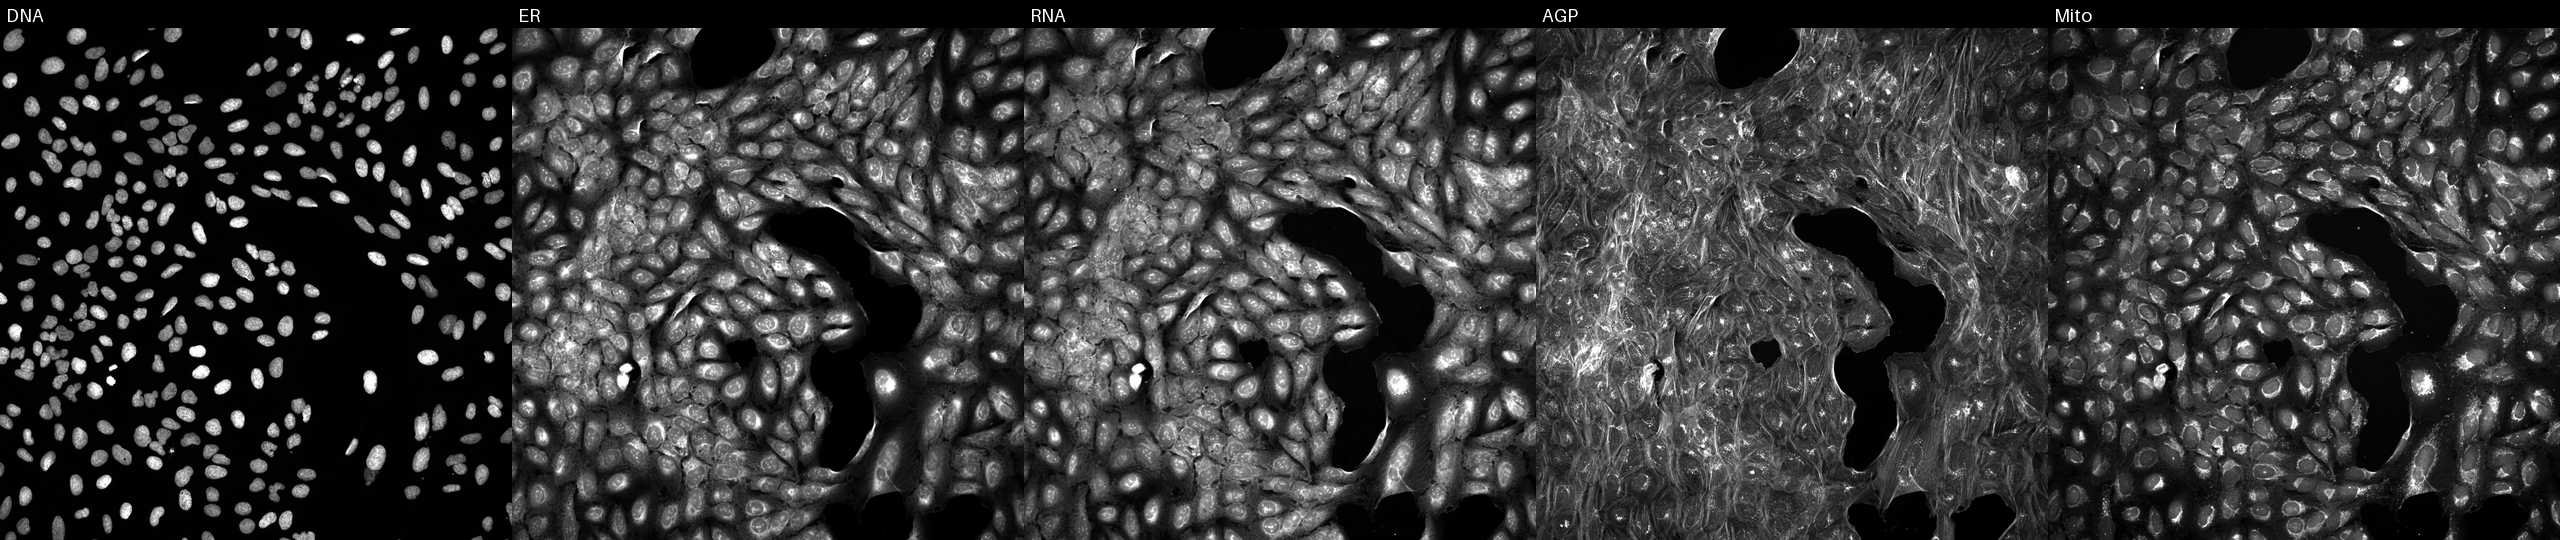
JUMP Cell Painting — TARGET2 plate. U2OS cells perturbed with a small-molecule compound (InChIKey ZYGHJZDHTFUPRJ-UHFFFAOYSA-N). Channels (left→right): Hoechst 33342, concanavalin A, SYTO 14, phalloidin and WGA, MitoTracker.